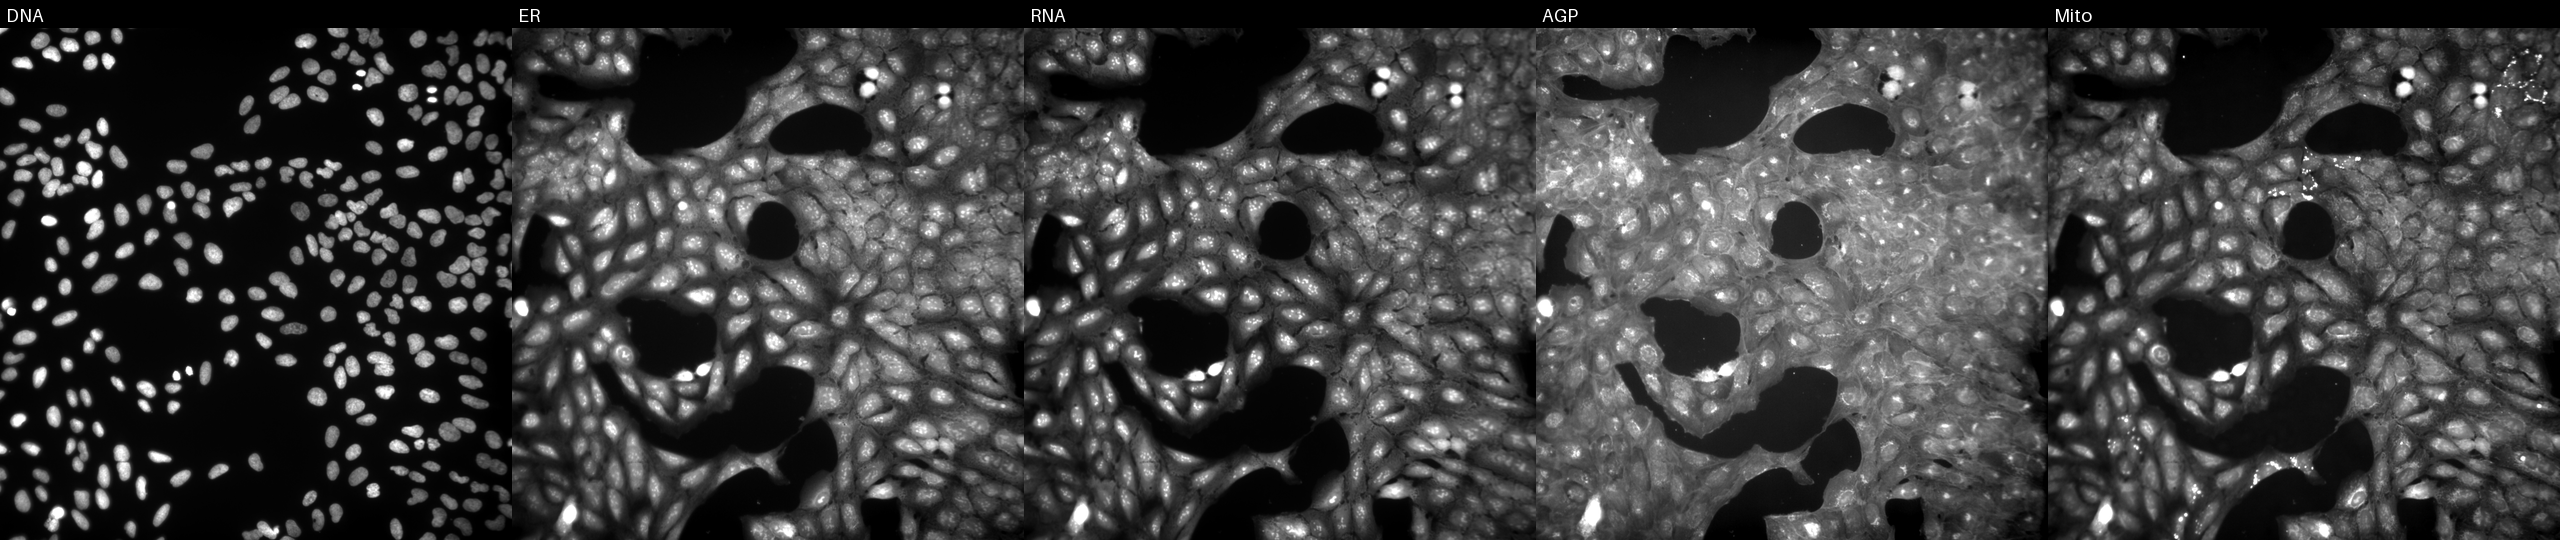
High-content fluorescence microscopy (Cell Painting). Cell line: U2OS. Perturbation: exposed to a small-molecule compound (InChIKey QAWJHFJCZCUFOT-UHFFFAOYSA-N). Panels show, left to right, DNA, ER, RNA, AGP, and Mito.